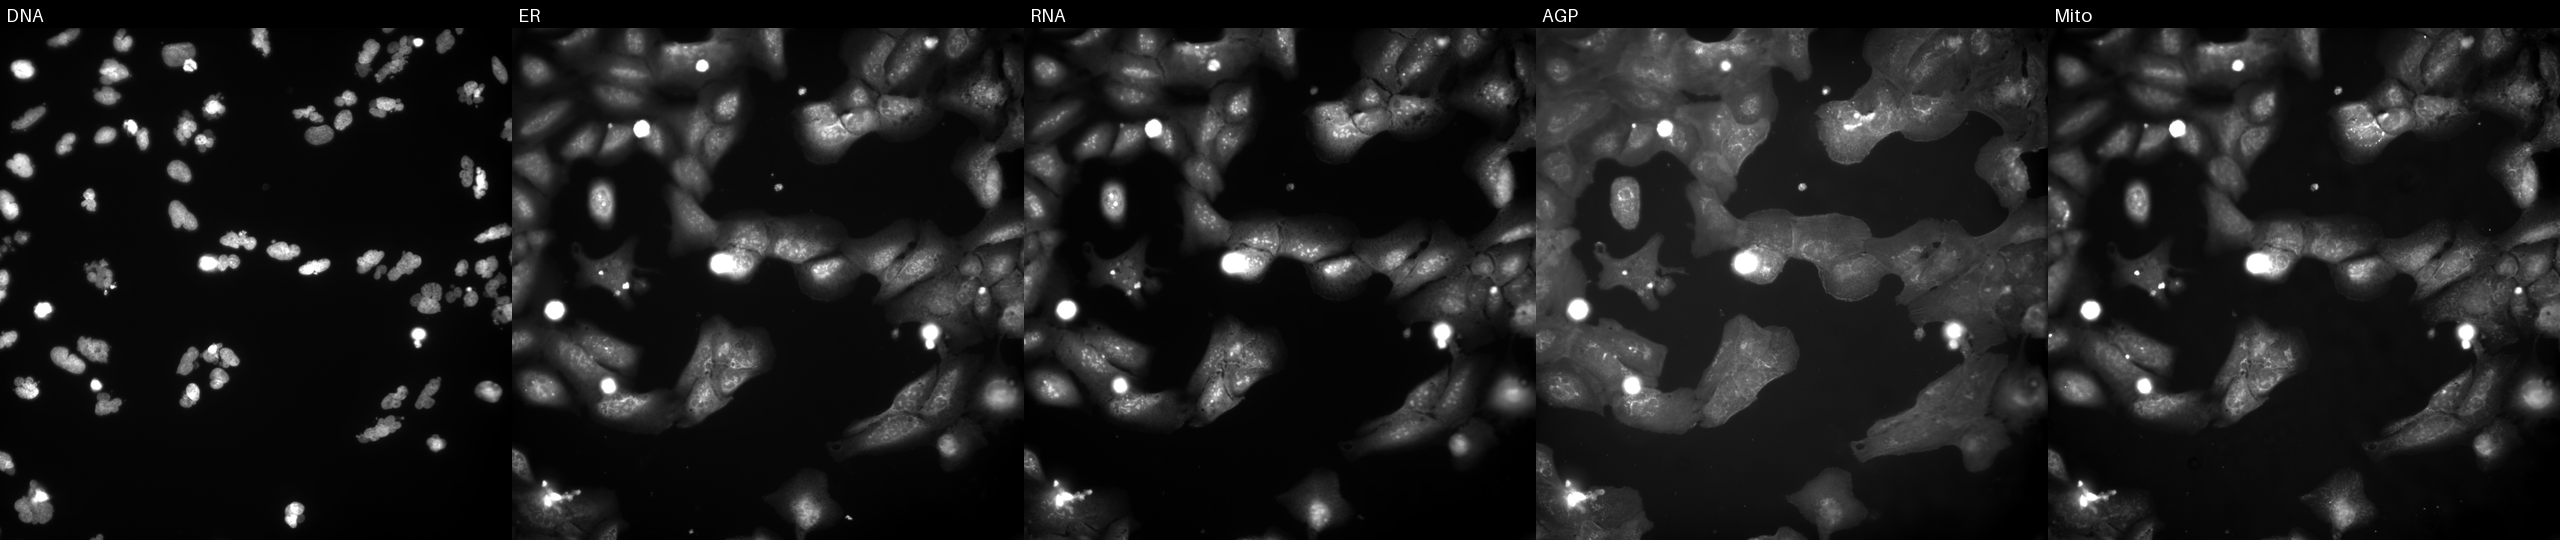
U2OS cells, Cell Painting assay, perturbed with a small-molecule compound (InChIKey DVDVCFMNPGWLAQ-UHFFFAOYSA-N). From left to right: Hoechst 33342, concanavalin A, SYTO 14, phalloidin and WGA, MitoTracker. Each panel is percentile-stretched 16-bit fluorescence.